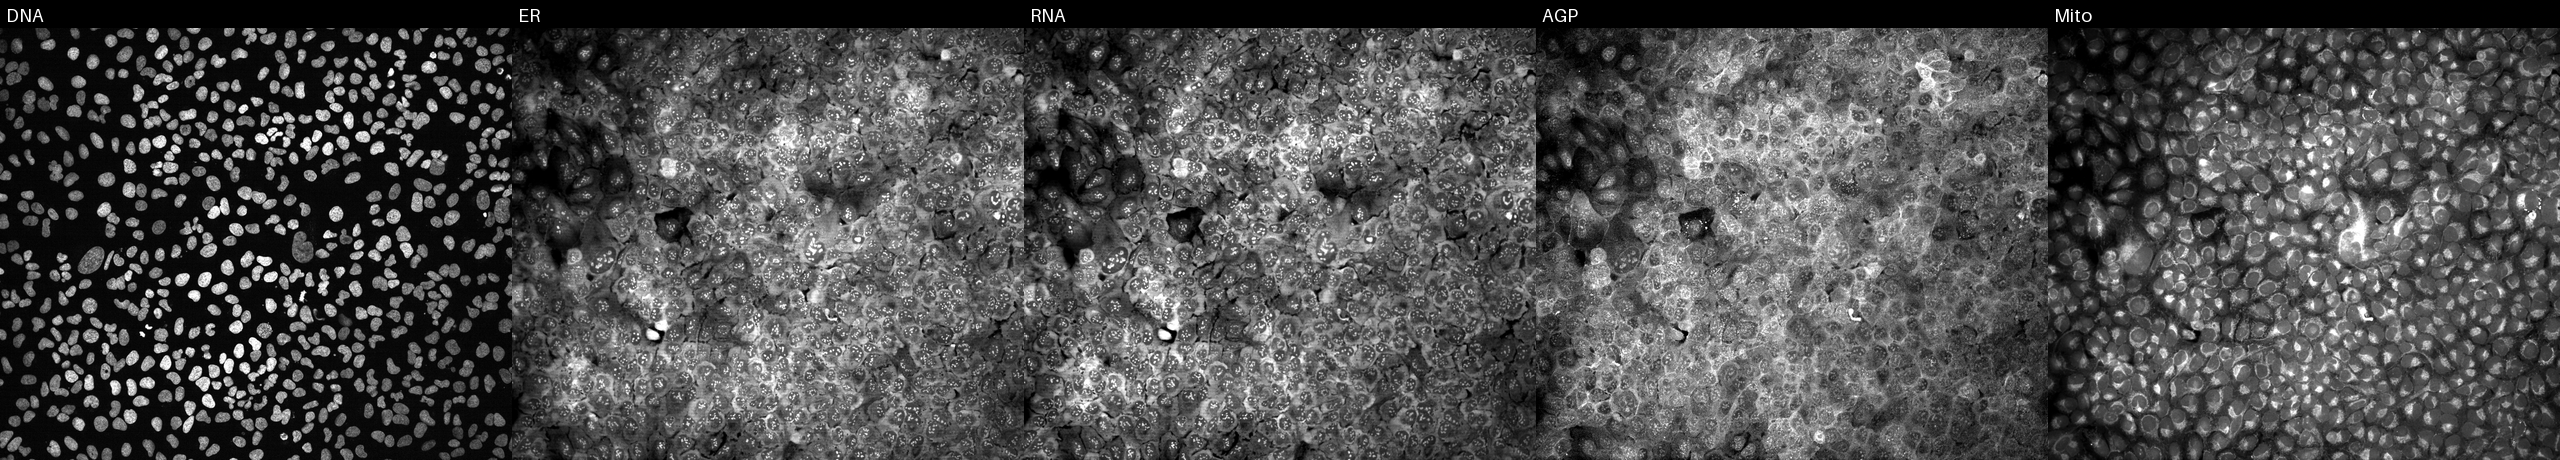
JUMP Cell Painting — CRISPR plate. U2OS cells with RAB9A knocked out by CRISPR. Panels show, left to right, DNA, ER, RNA, AGP, and Mito. Source 13, plate CP-CC9-R5-01, well O19.